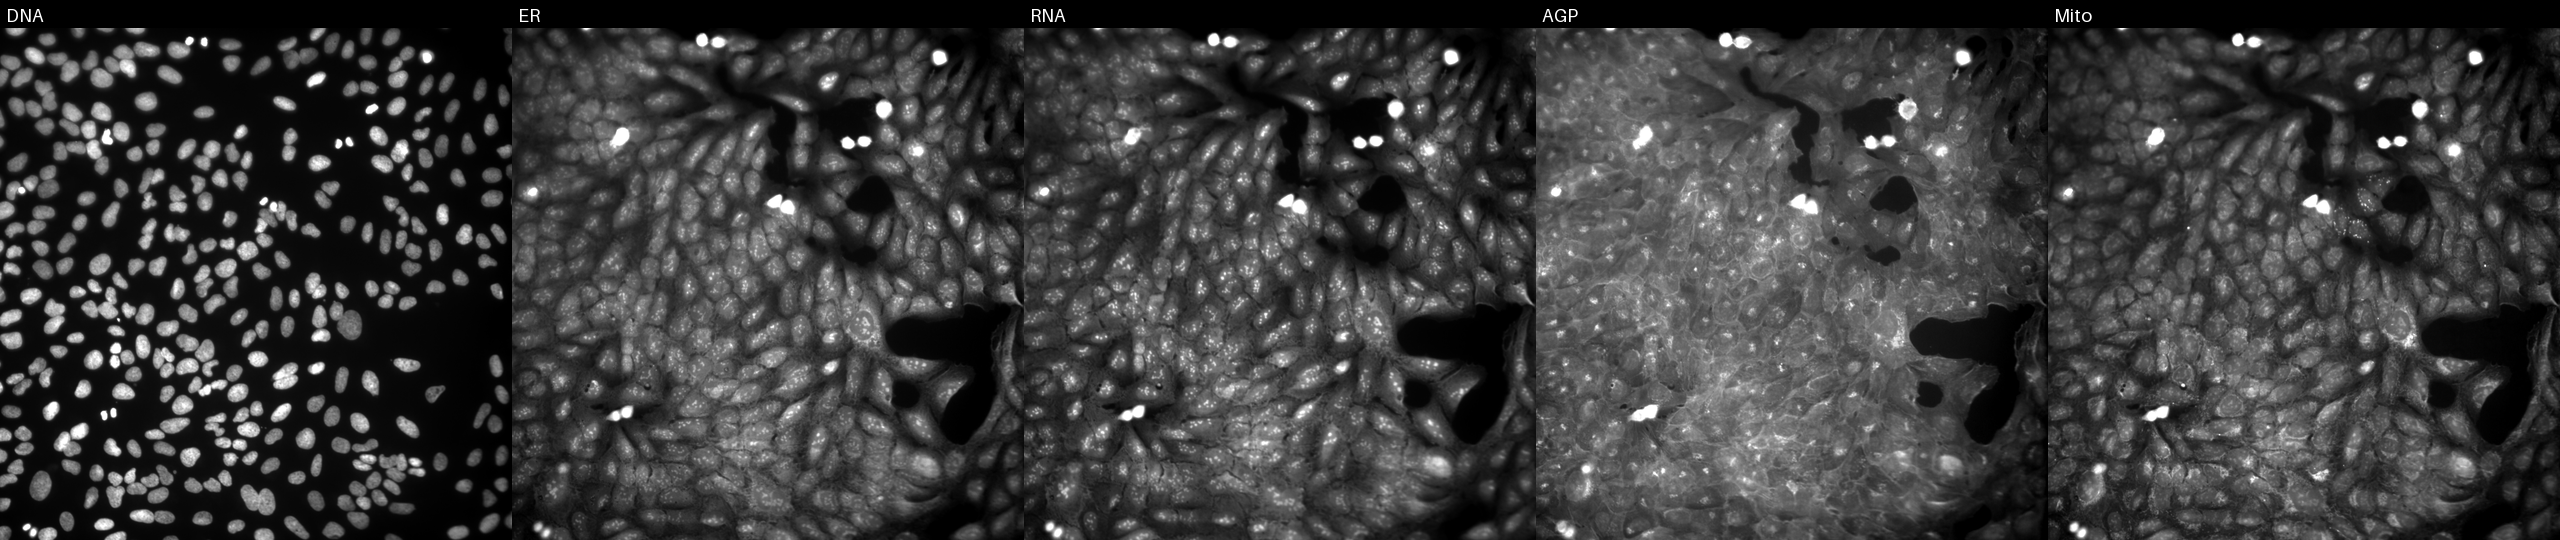
U2OS cells, Cell Painting assay, exposed to a small-molecule compound (InChIKey MPDGJFXRVIQTKR-UHFFFAOYSA-N). From left to right: Hoechst 33342, concanavalin A, SYTO 14, phalloidin and WGA, MitoTracker. Each panel is percentile-stretched 16-bit fluorescence.